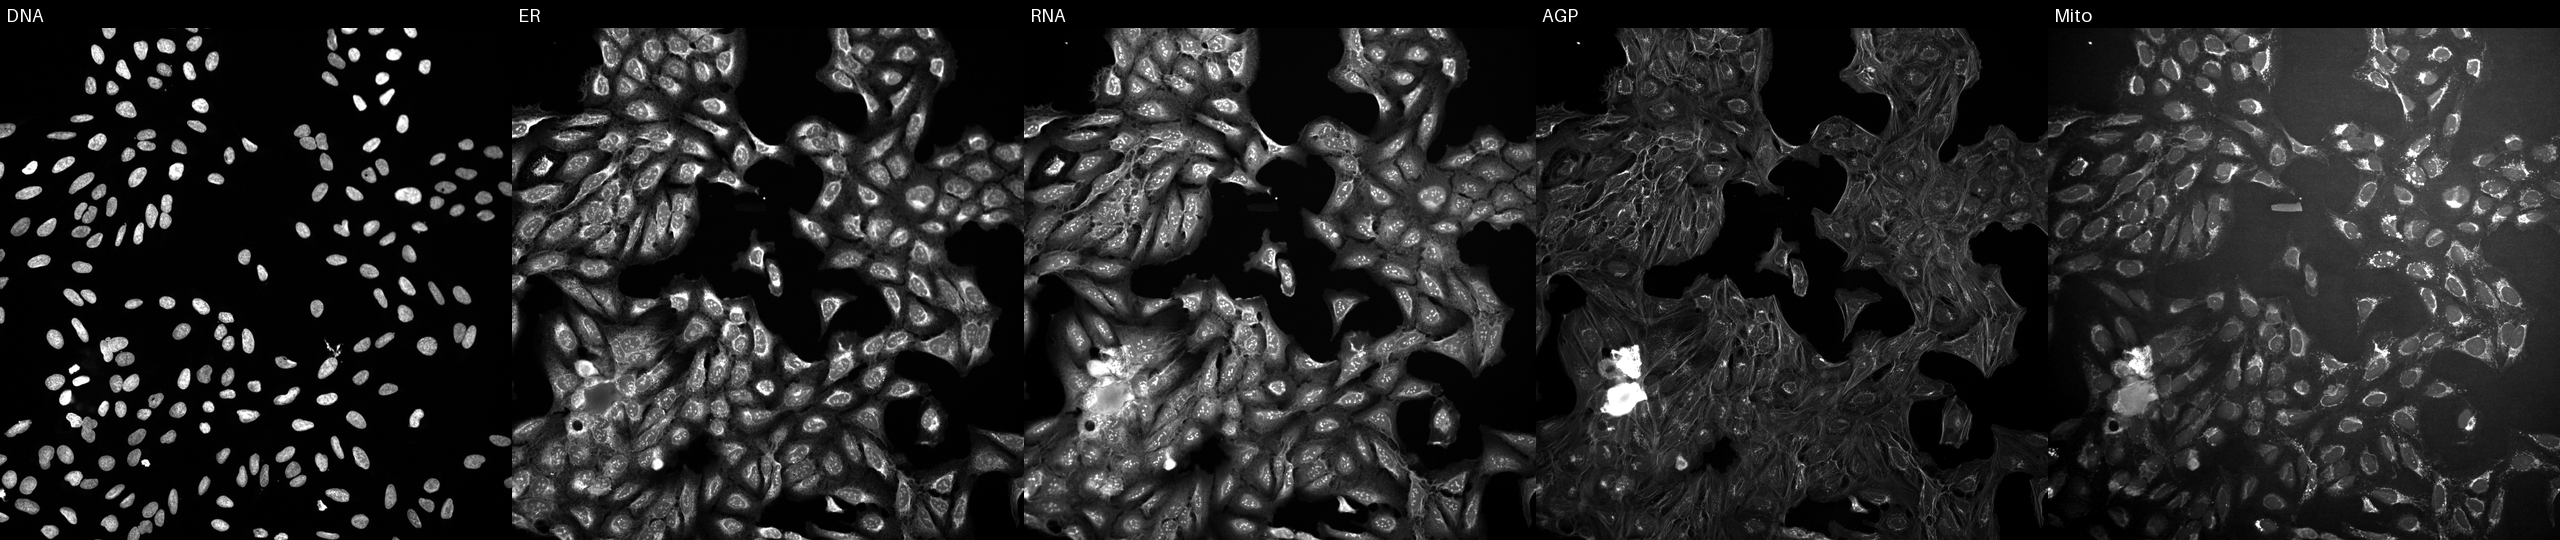
Five-channel Cell Painting image of U2OS cells perturbed with a small-molecule compound [SMILES: N#Cc1cccc(C(=O)NCC2(O)C=CCCC2)c1]. Channels (left→right): DNA, ER, RNA, AGP, and Mito.